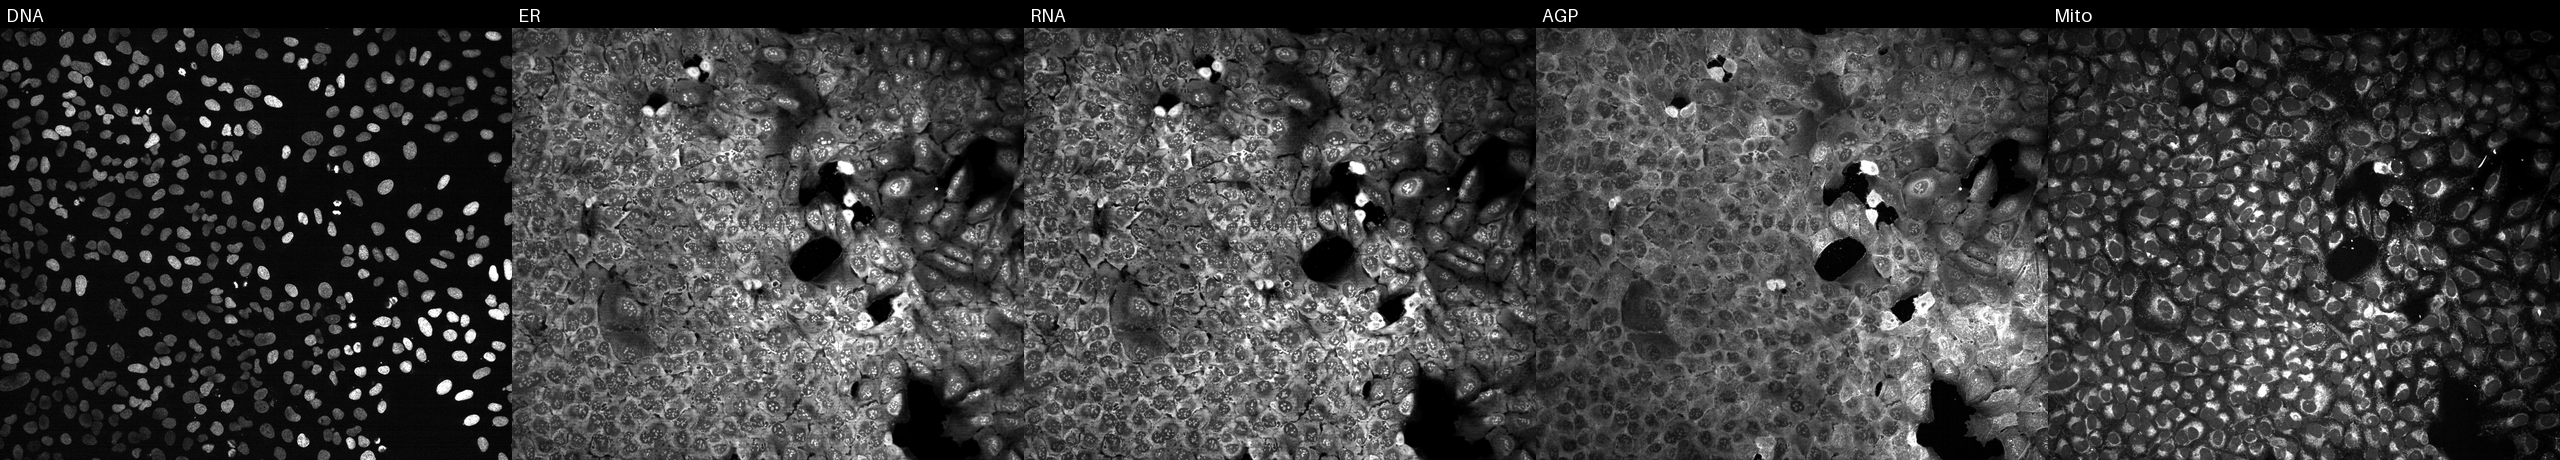
JUMP Cell Painting — CRISPR plate. U2OS cells CRISPR-edited to disrupt APOBEC1. The five panels, left to right, show DNA (nuclei); ER (endoplasmic reticulum); RNA (nucleoli and cytoplasmic RNA); AGP (actin cytoskeleton, Golgi, and plasma membrane); Mito (mitochondria).